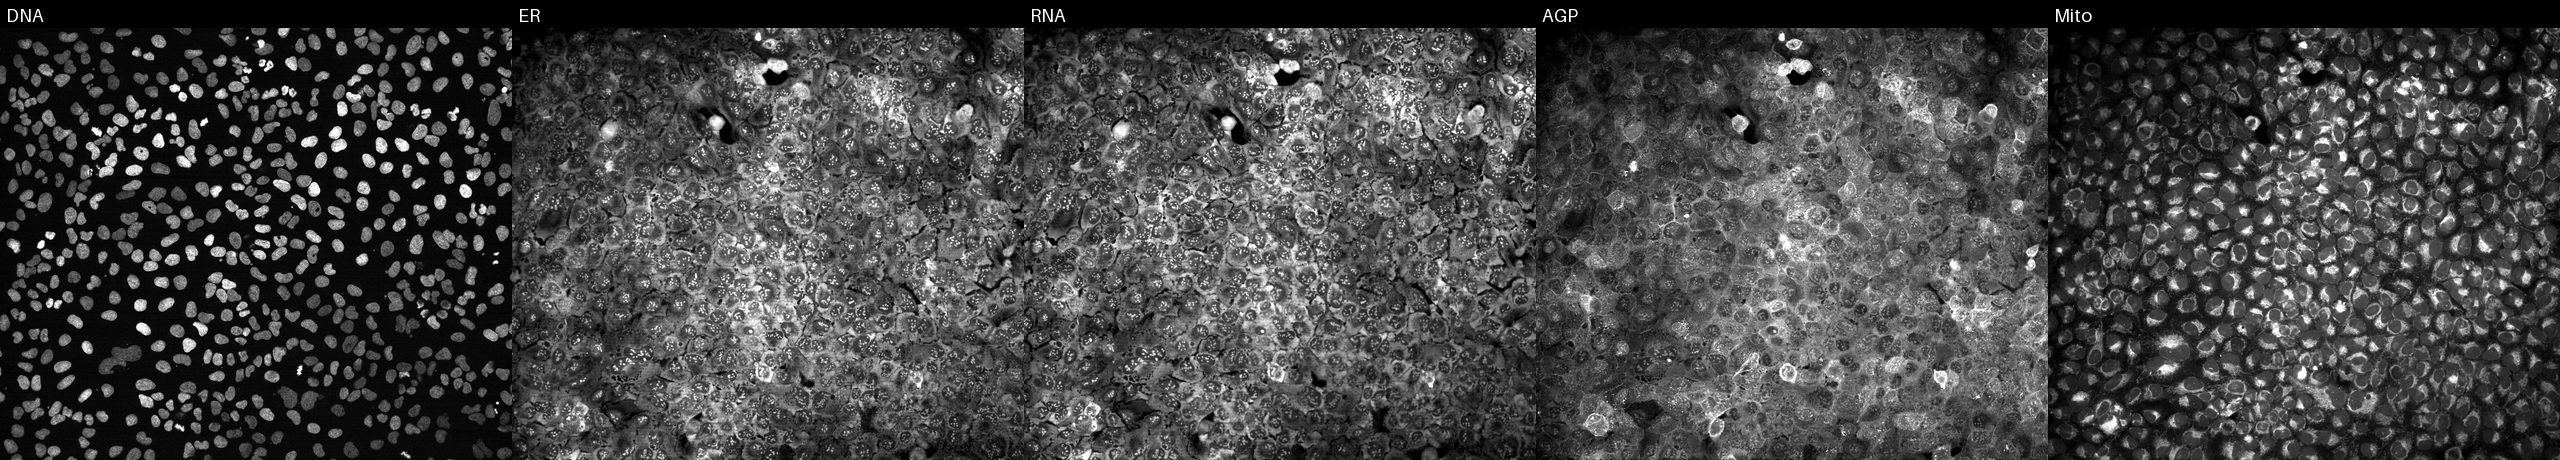
Five-channel Cell Painting image of U2OS cells CRISPR-edited to disrupt PPIP5K2 (JUMP id JCP2022_805422). Channels (left→right): Hoechst 33342, concanavalin A, SYTO 14, phalloidin and WGA, MitoTracker.